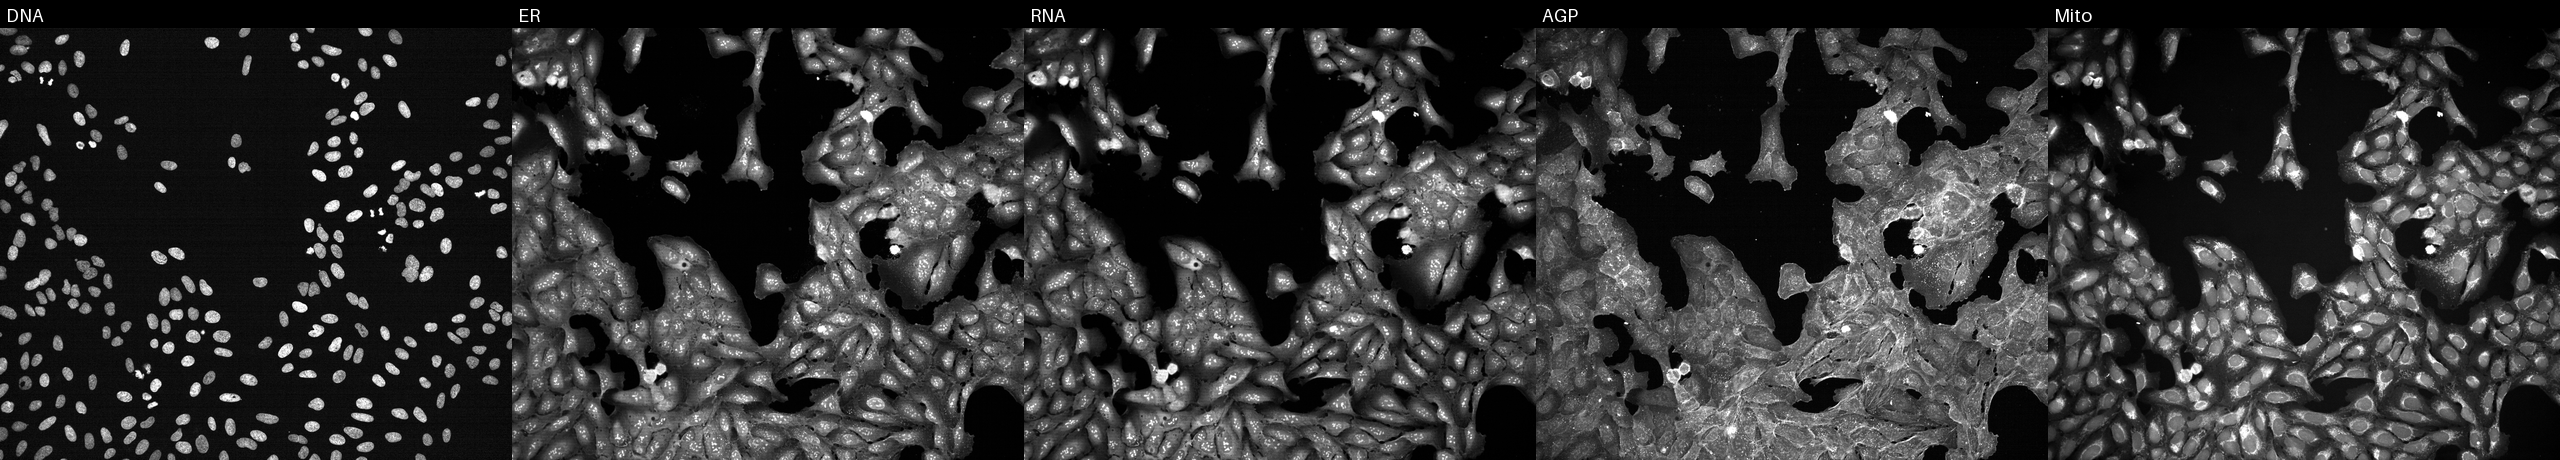
Channels (left→right): DNA (nuclei); ER (endoplasmic reticulum); RNA (nucleoli and cytoplasmic RNA); AGP (actin cytoskeleton, Golgi, and plasma membrane); Mito (mitochondria). U2OS osteosarcoma cells perturbed with a small-molecule compound (InChIKey PHSPJQZRQAJPPF-UHFFFAOYSA-N). Cell Painting assay, JUMP-CP dataset. Source 7, plate CP2-SC1-25, well B23.